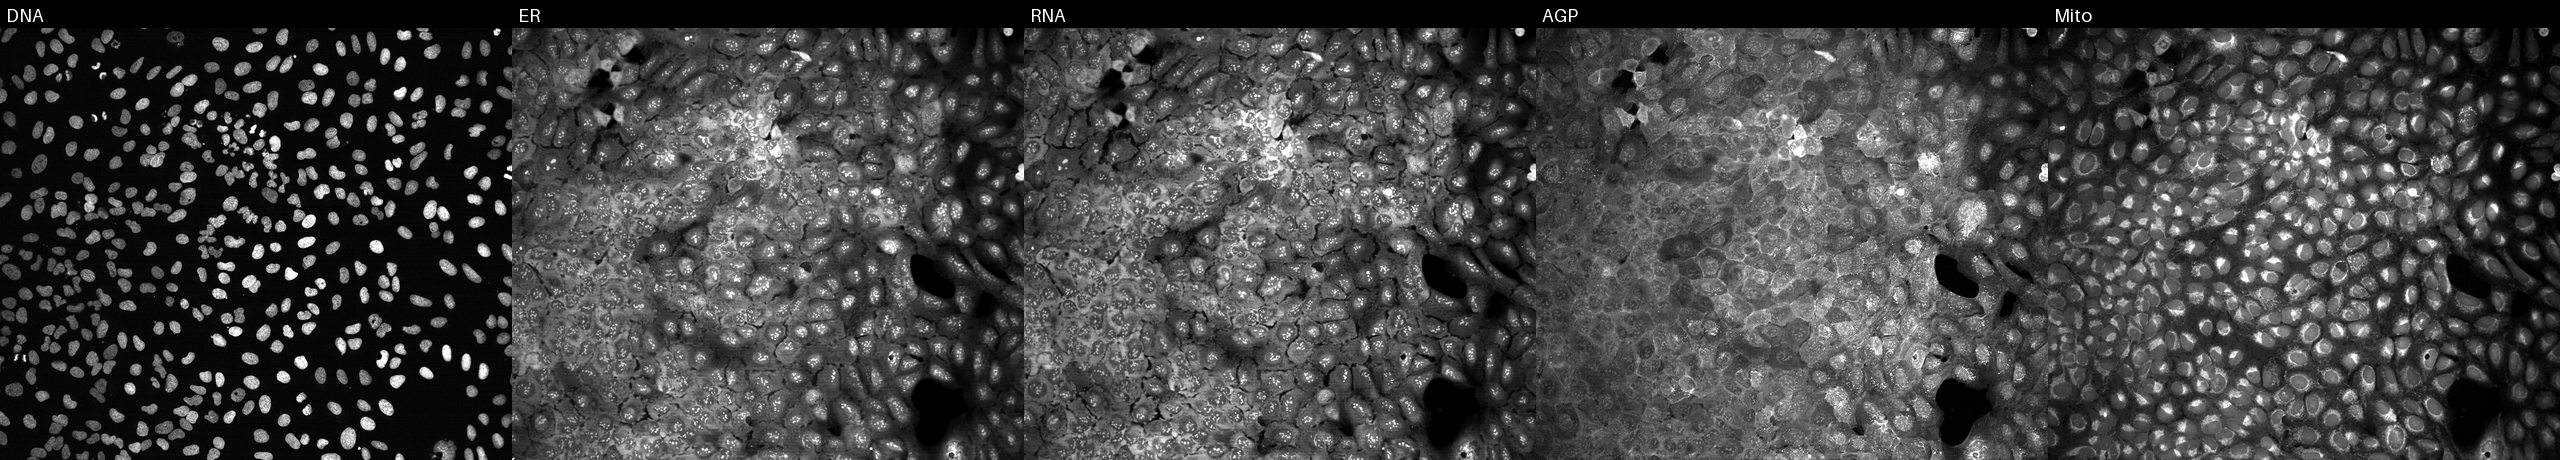
High-content fluorescence microscopy (Cell Painting). Cell line: U2OS. Perturbation: with GTPBP1 knocked out by CRISPR (JUMP id JCP2022_802970). From left to right: Hoechst 33342, concanavalin A, SYTO 14, phalloidin and WGA, MitoTracker. Source 13, plate CP-CC9-R5-01, well F04.